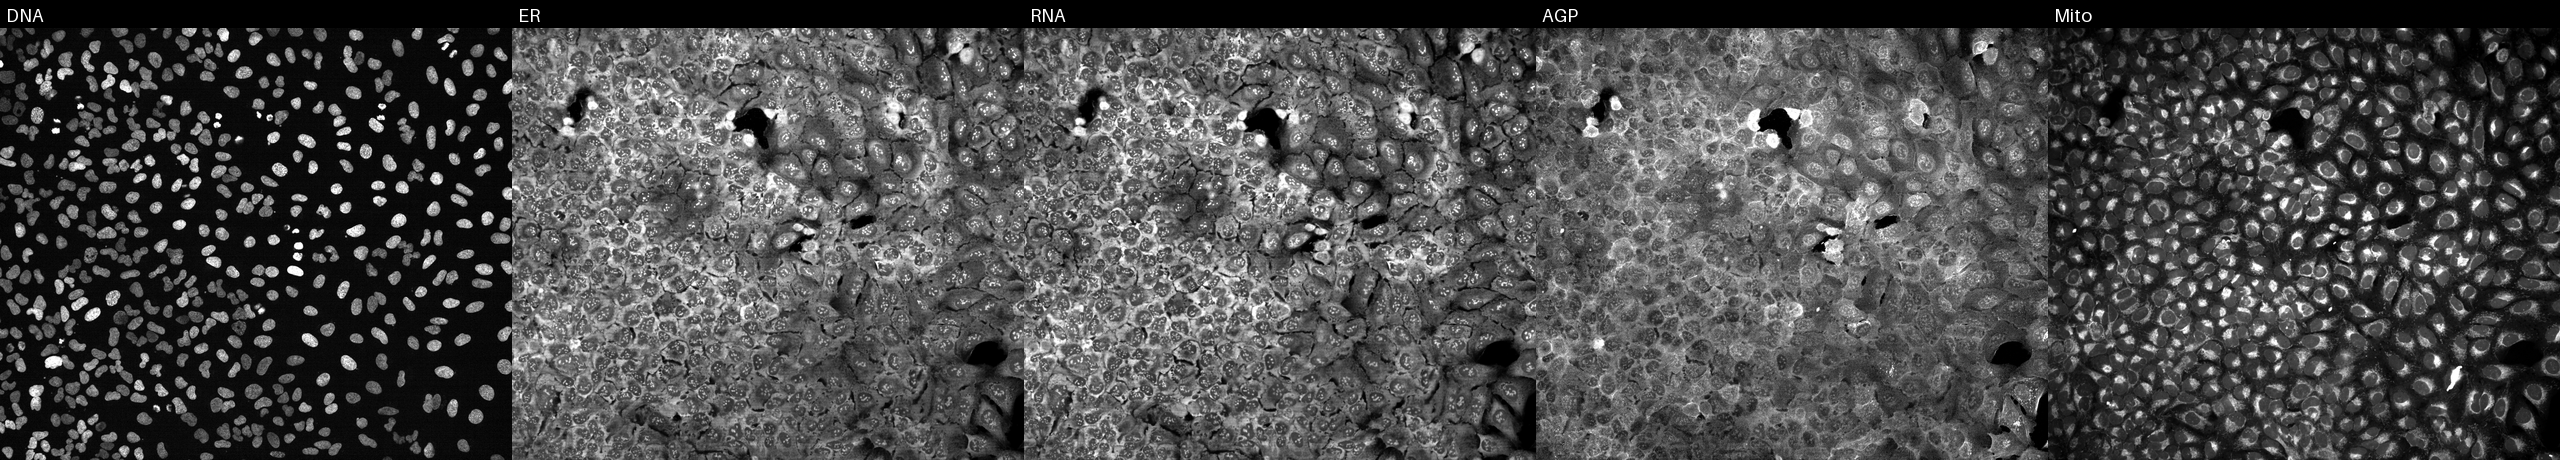
Panels show, left to right, DNA (nuclei); ER (endoplasmic reticulum); RNA (nucleoli and cytoplasmic RNA); AGP (actin cytoskeleton, Golgi, and plasma membrane); Mito (mitochondria). U2OS osteosarcoma cells CRISPR-edited to disrupt KIF13B. Cell Painting assay, JUMP-CP dataset. Source 13, plate CP-CC9-R2-02, well M07.